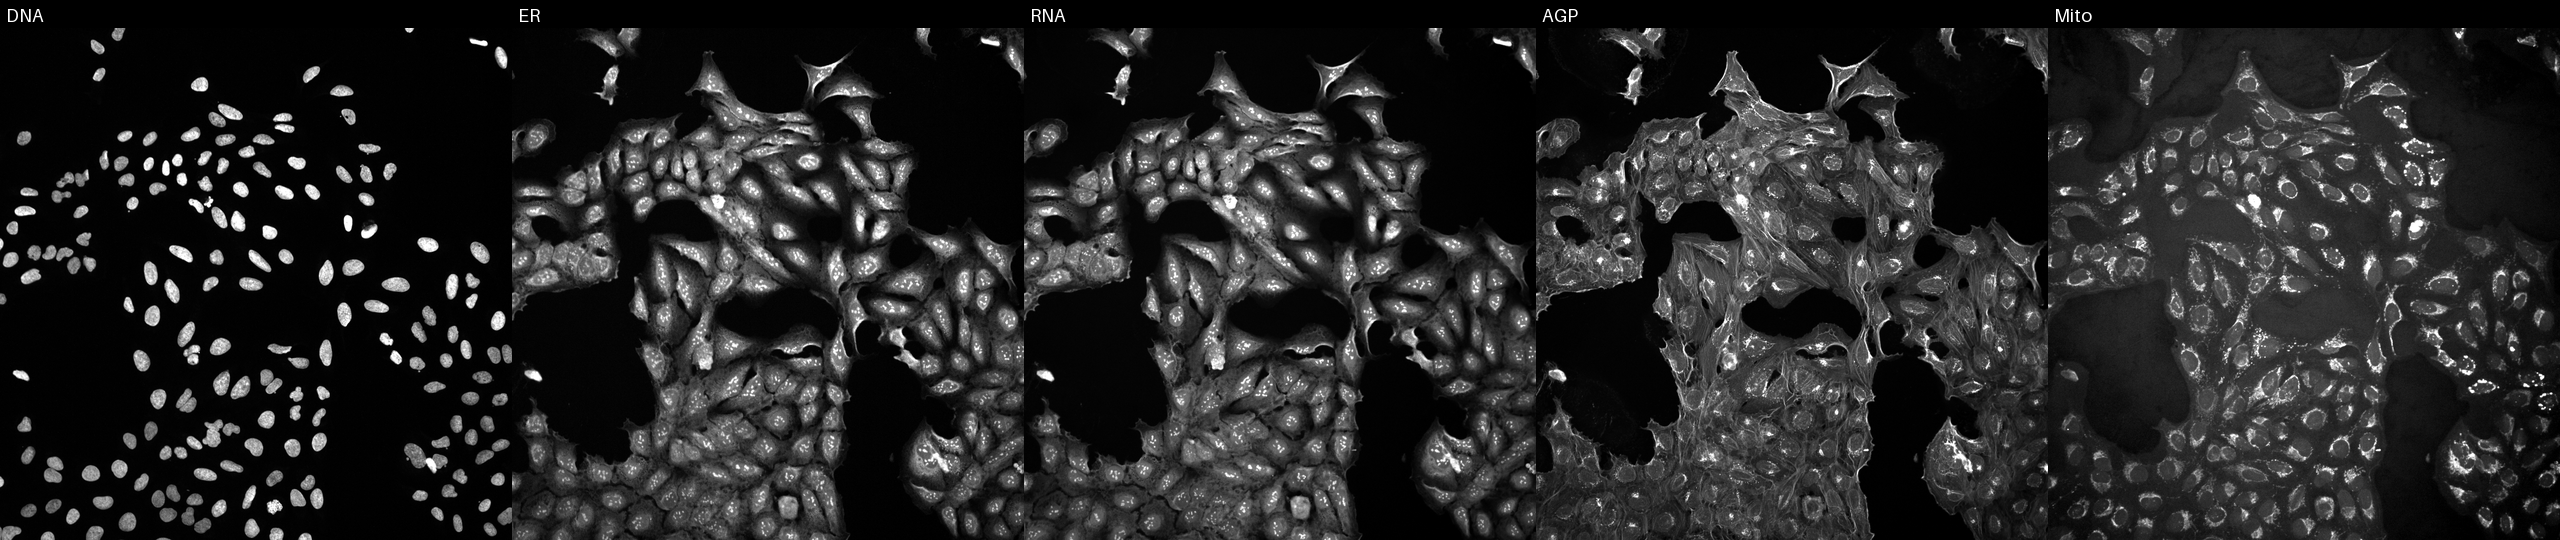
This image strip shows the five Cell Painting channels for a single field of U2OS cells treated with a small-molecule compound [SMILES: Cn1c(=O)c2c(-c3c(F)cccc3Cl)c(NCc3ccccc3)oc2n(C)c1=O]. The five panels, left to right, show DNA (nuclei); ER (endoplasmic reticulum); RNA (nucleoli and cytoplasmic RNA); AGP (actin cytoskeleton, Golgi, and plasma membrane); Mito (mitochondria). Source 10, plate Dest210531-152149, well A06.